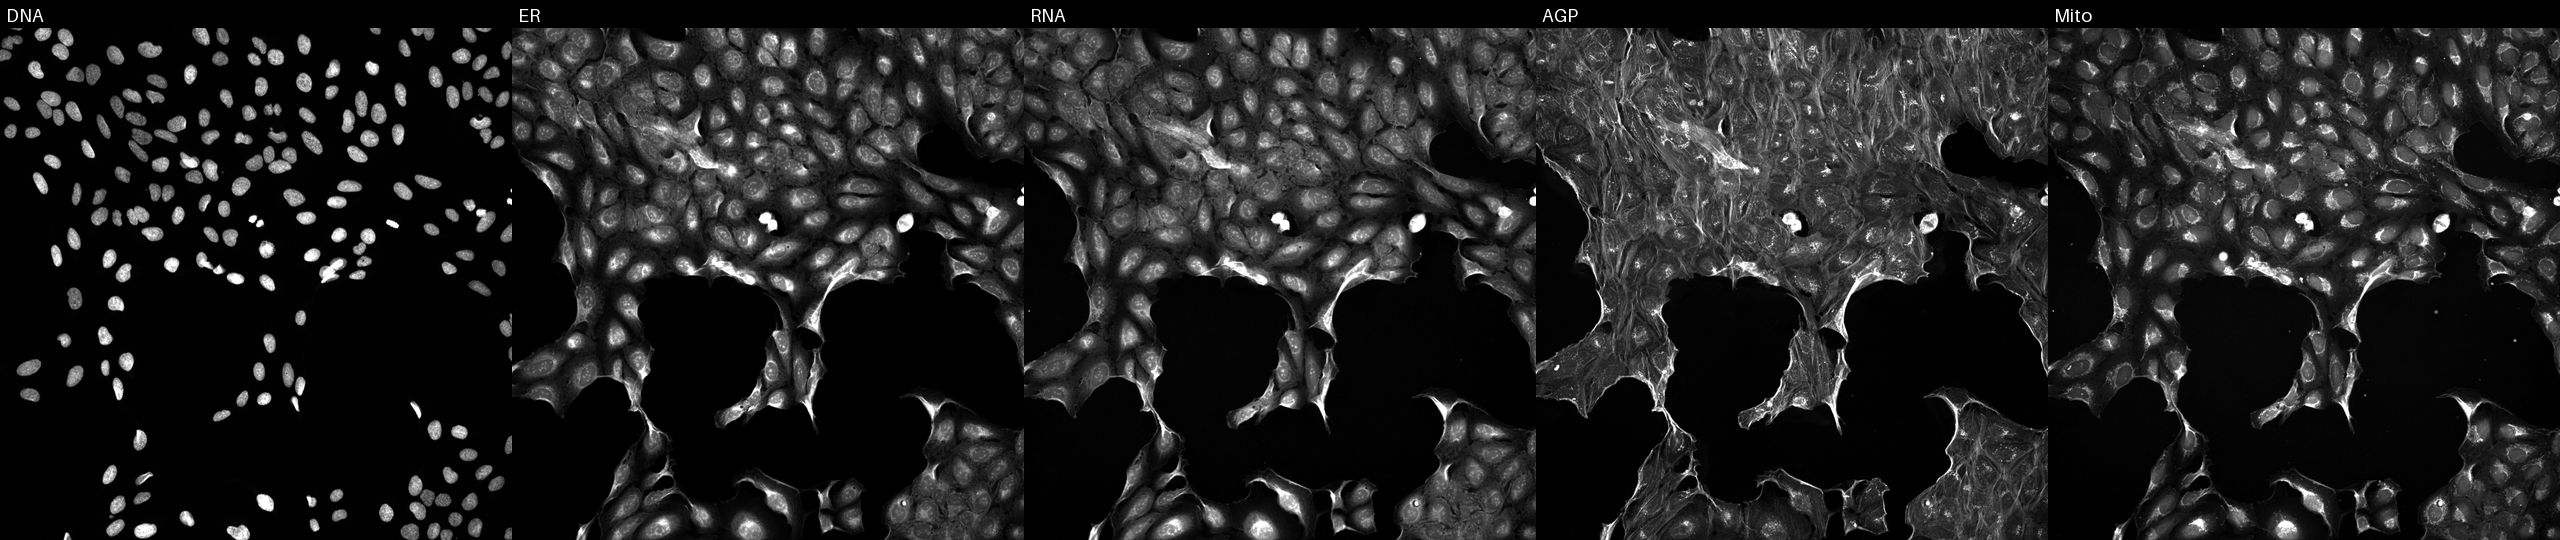
This image strip shows the five Cell Painting channels for a single field of U2OS cells perturbed with a small-molecule compound (JUMP id JCP2022_002118). Channels (left→right): Hoechst 33342, concanavalin A, SYTO 14, phalloidin and WGA, MitoTracker. Source 5, plate ACPJUM032, well M19.